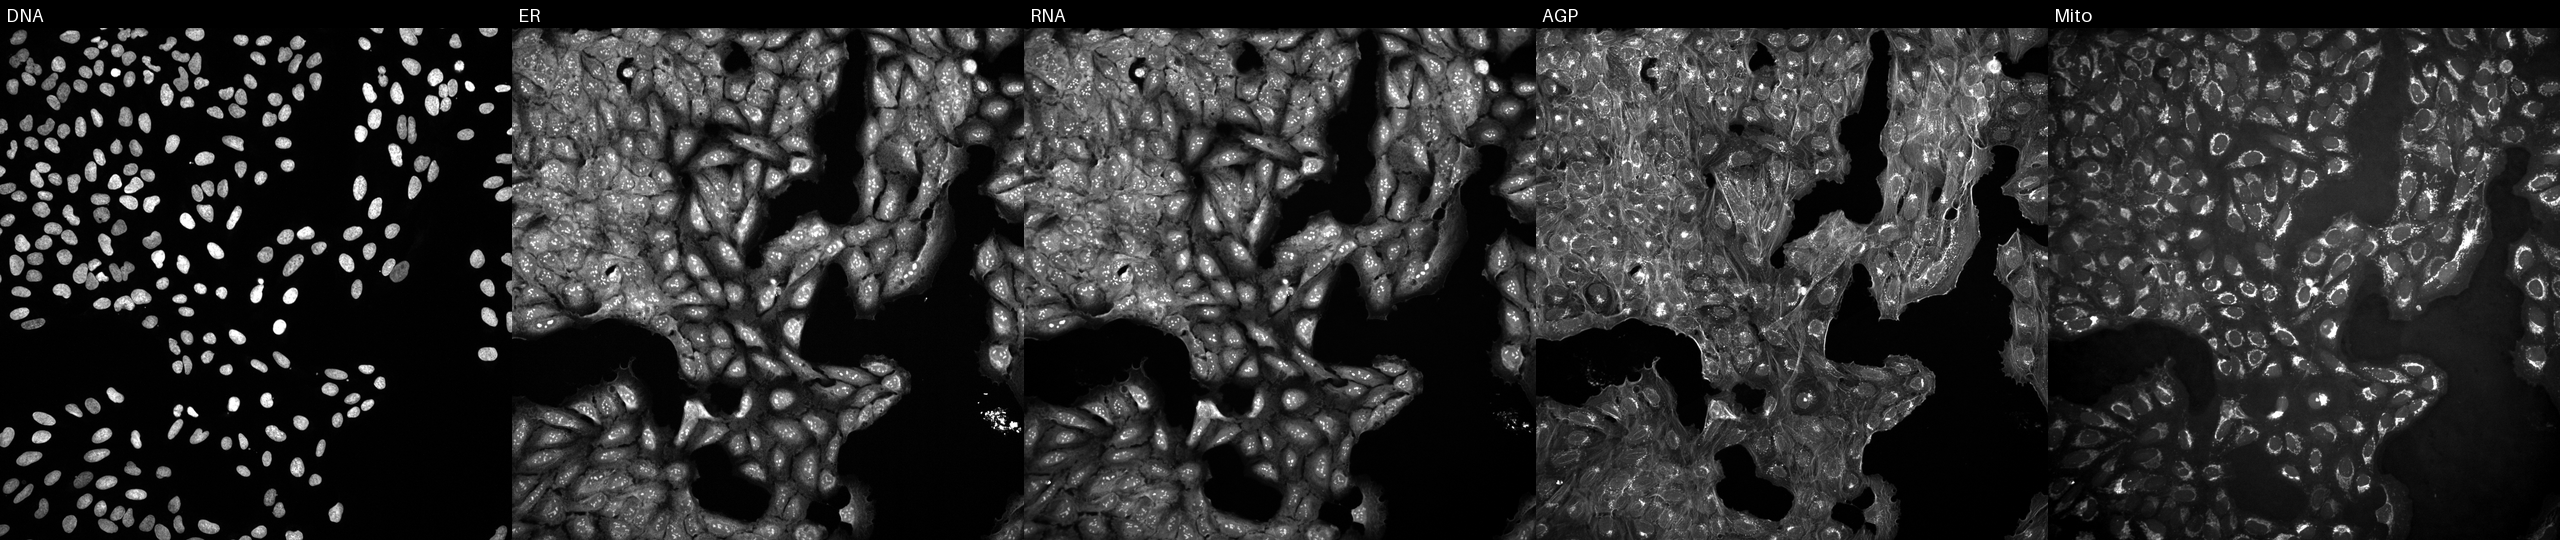
This image strip shows the five Cell Painting channels for a single field of U2OS cells perturbed with a small-molecule compound (InChIKey ZEAAPVLSFSNBPH-UHFFFAOYSA-N) (JUMP id JCP2022_112719). From left to right: Hoechst 33342, concanavalin A, SYTO 14, phalloidin and WGA, MitoTracker.